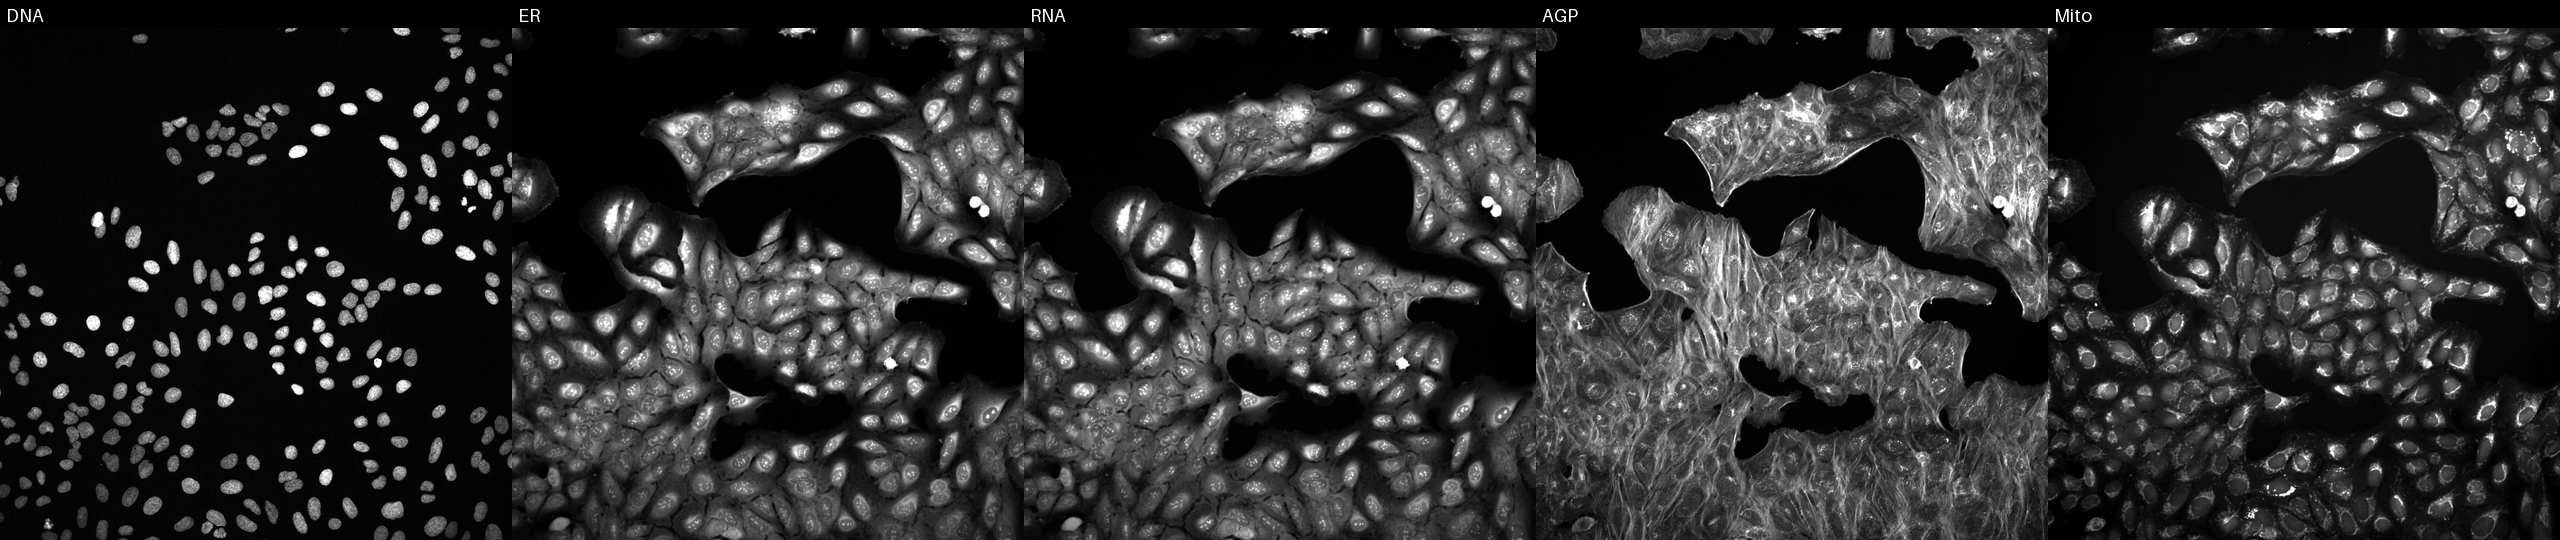
Five-channel Cell Painting image of U2OS cells treated with a small-molecule compound (InChIKey AGNWVEJTZJIJIM-UHFFFAOYSA-N) (JUMP id JCP2022_001275). The five panels, left to right, show Hoechst 33342, concanavalin A, SYTO 14, phalloidin and WGA, MitoTracker.